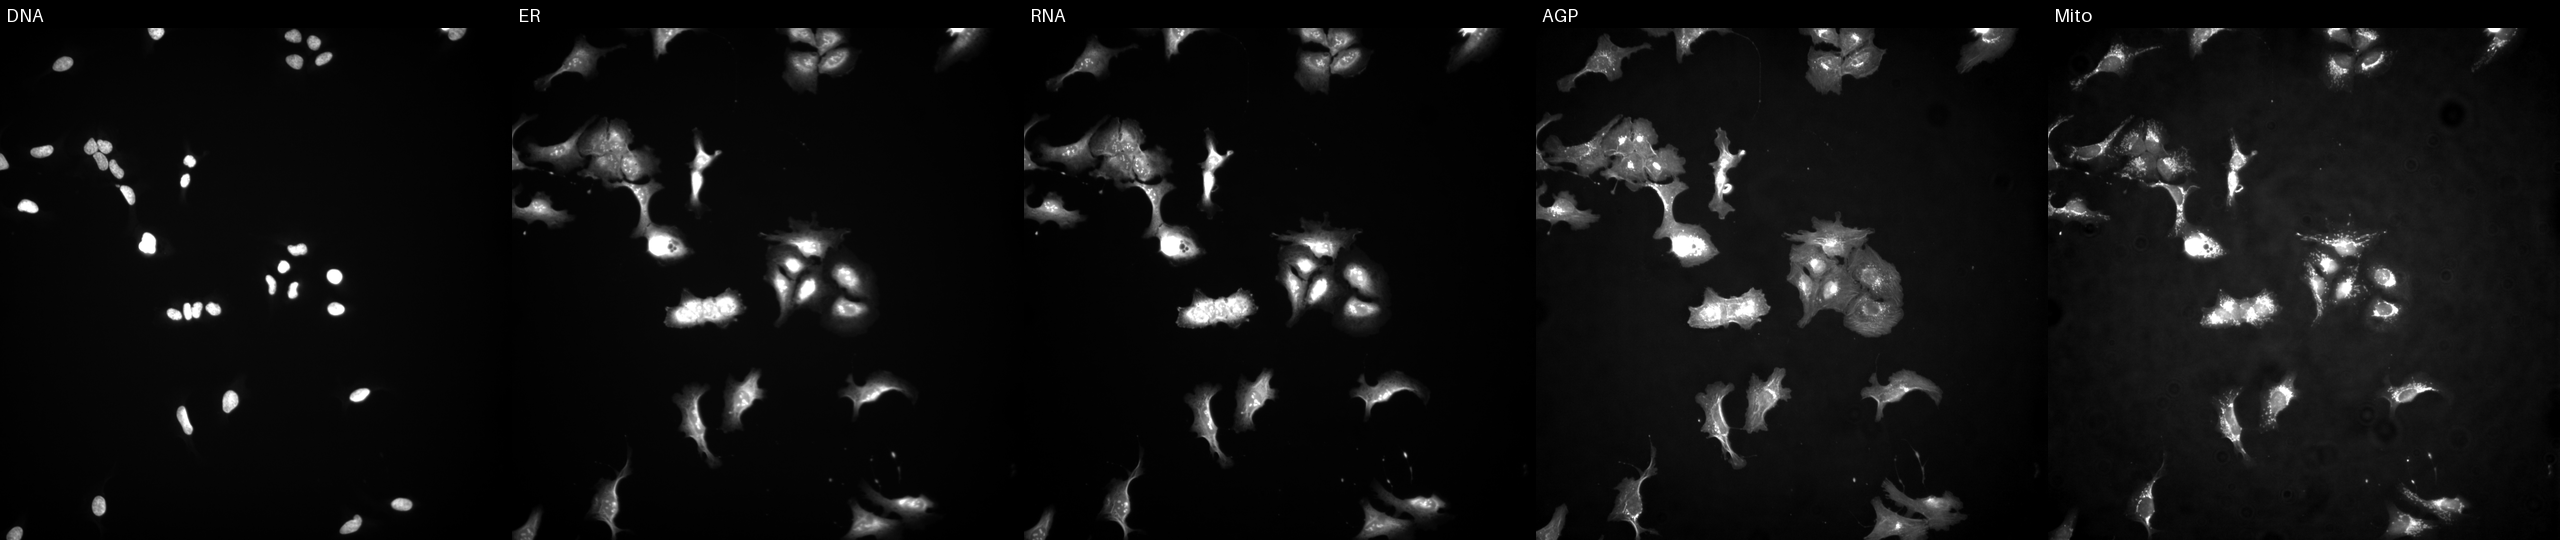
U2OS cells, Cell Painting assay, overexpressing PIAS3 via ORF transduction (JUMP id JCP2022_910716). From left to right: Hoechst 33342, concanavalin A, SYTO 14, phalloidin and WGA, MitoTracker. Each panel is percentile-stretched 16-bit fluorescence.